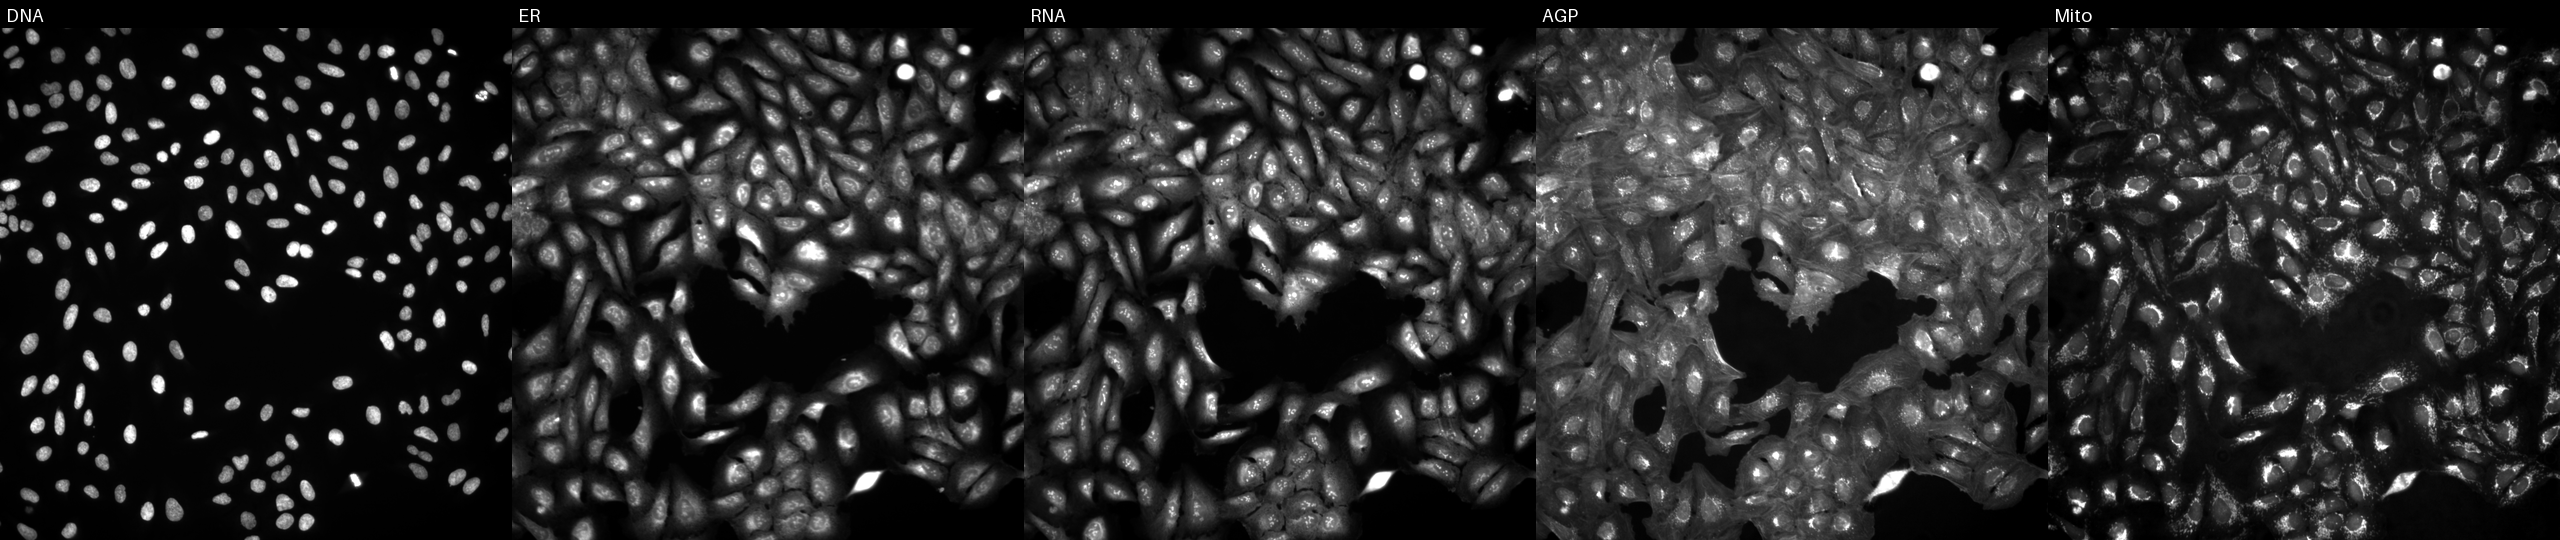
U2OS cells, Cell Painting assay, untreated (empty-well control). Channels (left→right): Hoechst 33342, concanavalin A, SYTO 14, phalloidin and WGA, MitoTracker. Each panel is percentile-stretched 16-bit fluorescence.